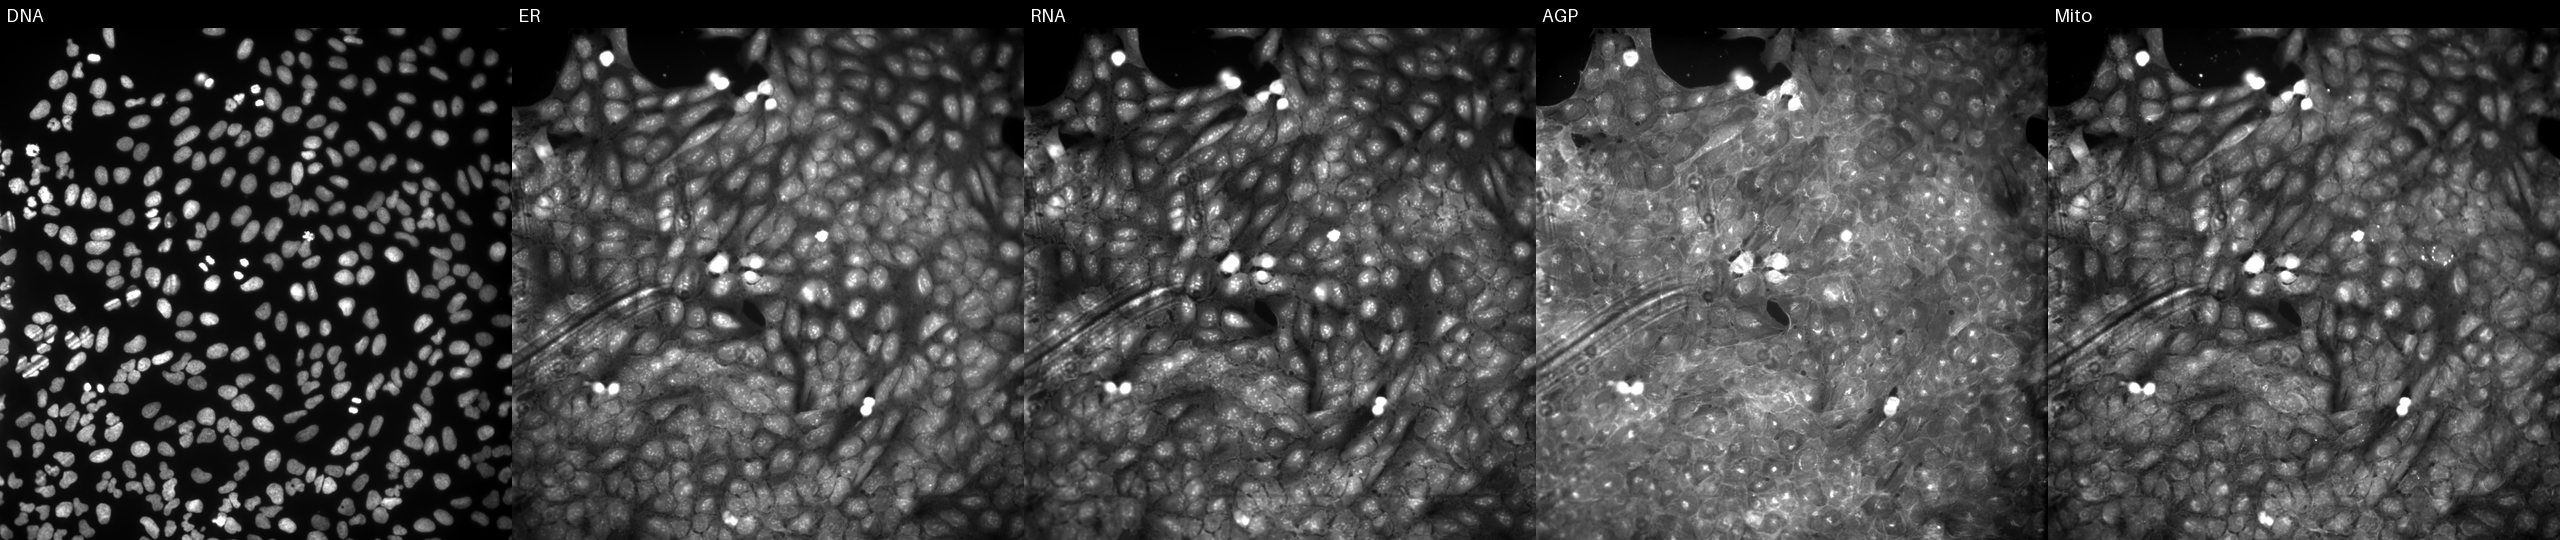
Five-channel Cell Painting image of U2OS cells perturbed with a small-molecule compound (InChIKey CFINUJBABHRHDT-UHFFFAOYSA-N) (JUMP id JCP2022_010765). From left to right: Hoechst 33342, concanavalin A, SYTO 14, phalloidin and WGA, MitoTracker.